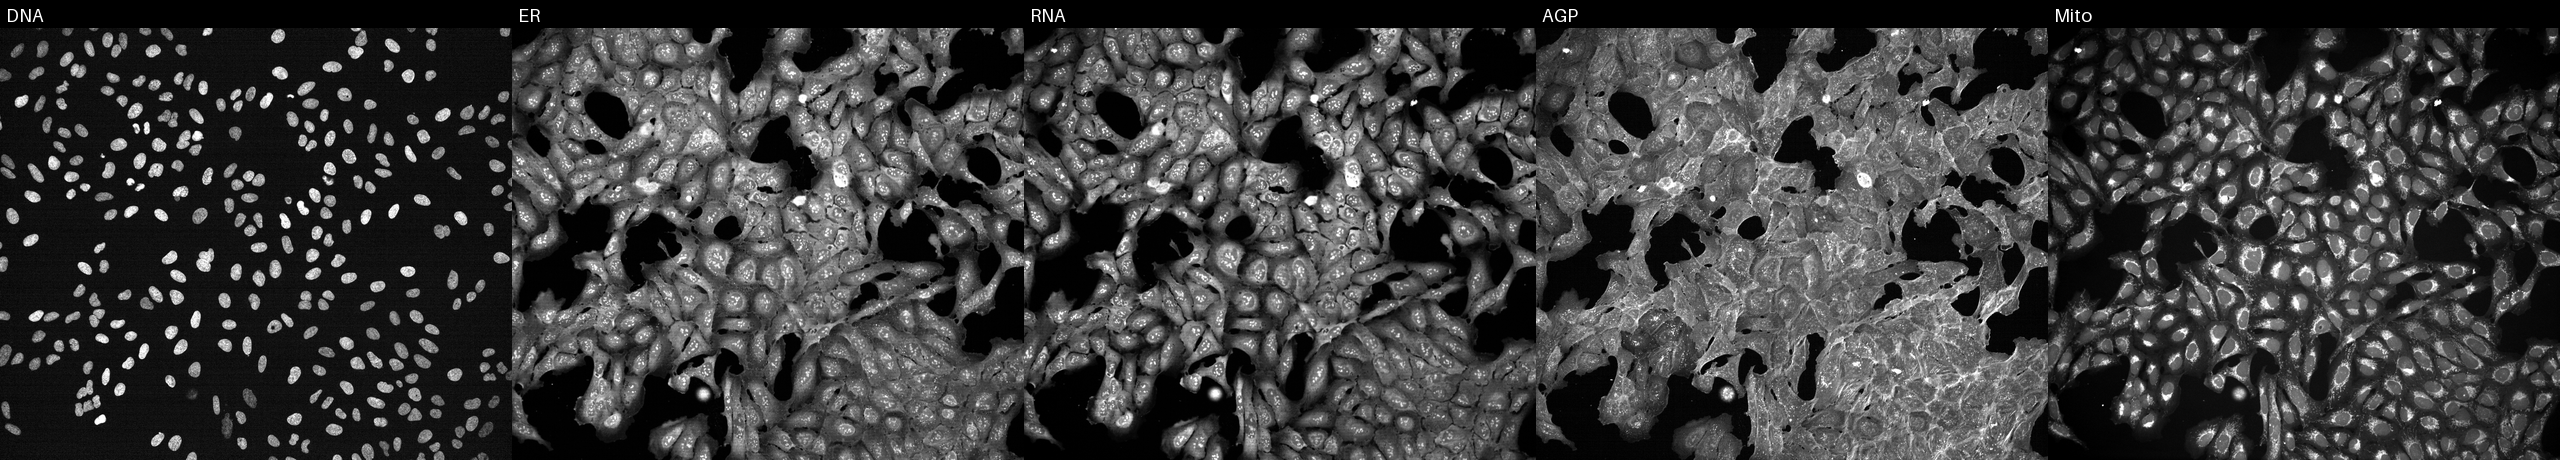
The five panels, left to right, show DNA, ER, RNA, AGP, and Mito. U2OS osteosarcoma cells exposed to a small-molecule compound (InChIKey NZHGWWWHIYHZNX-UHFFFAOYSA-N) [SMILES: COc1ccc(C=CC(=O)Nc2ccccc2C(=O)O)cc1OC]. Cell Painting assay, JUMP-CP dataset.